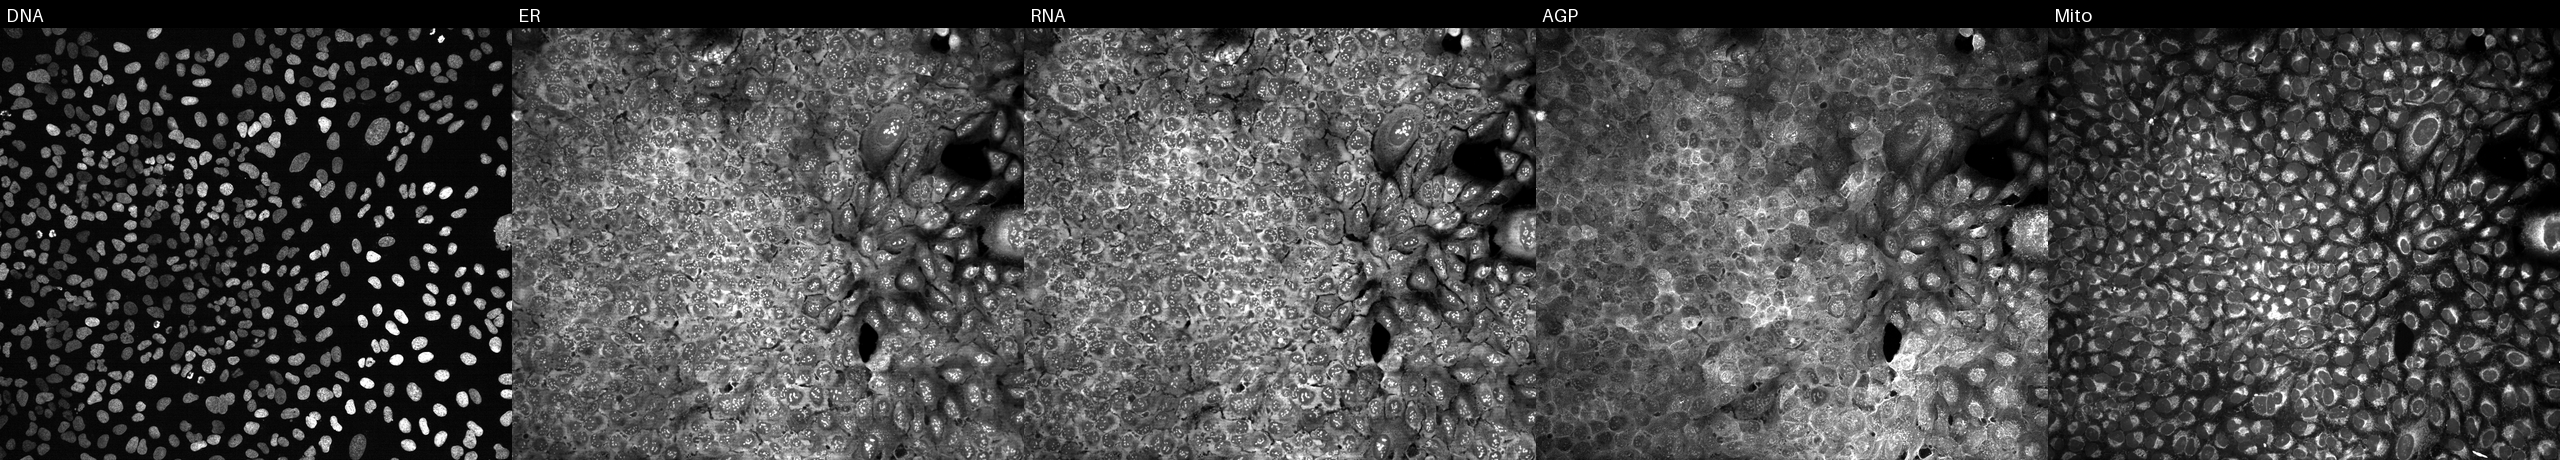
Channels (left→right): Hoechst 33342, concanavalin A, SYTO 14, phalloidin and WGA, MitoTracker. U2OS osteosarcoma cells with a non-targeting CRISPR guide (negative control). Cell Painting assay, JUMP-CP dataset. Source 13, plate CP-CC9-R4-04, well G02.